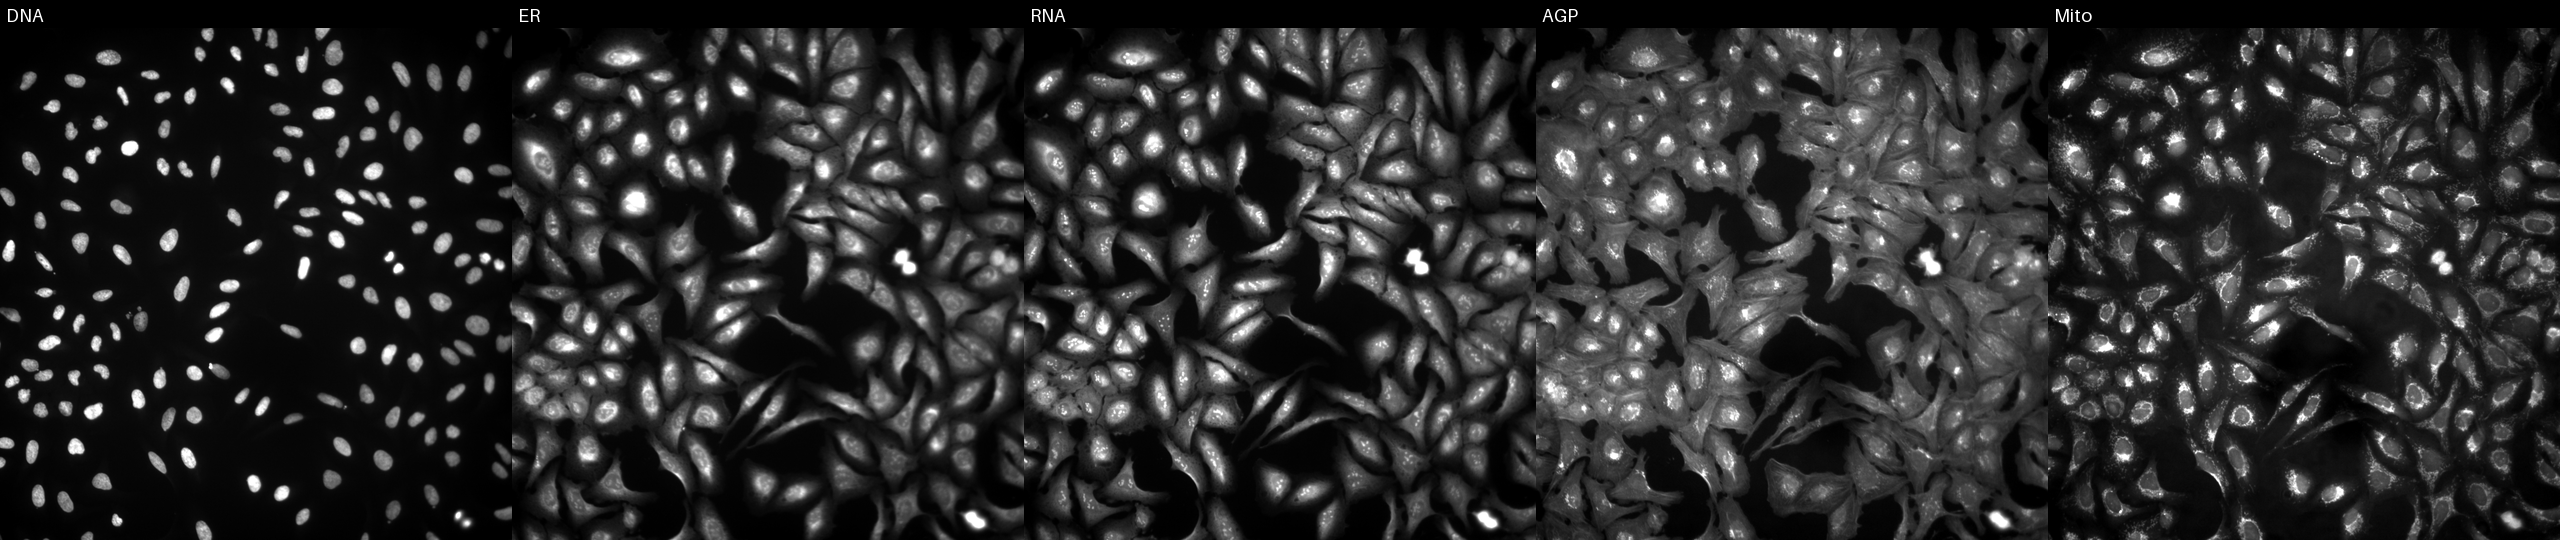
The five panels, left to right, show DNA (nuclei); ER (endoplasmic reticulum); RNA (nucleoli and cytoplasmic RNA); AGP (actin cytoskeleton, Golgi, and plasma membrane); Mito (mitochondria). U2OS osteosarcoma cells expressing eGFP (ORF positive control). Cell Painting assay, JUMP-CP dataset.